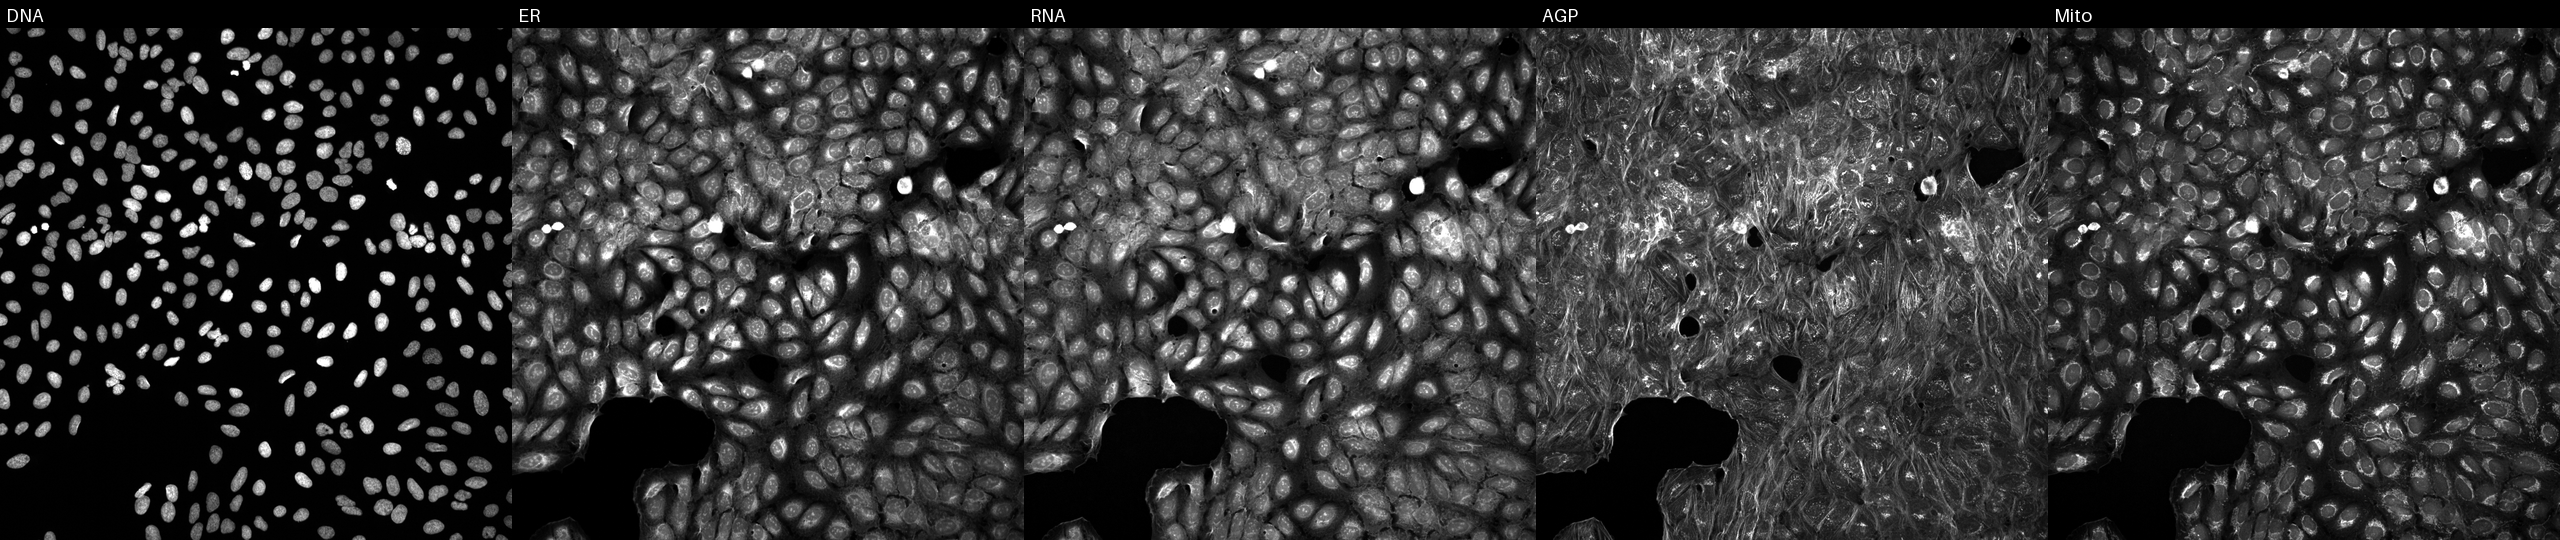
This image strip shows the five Cell Painting channels for a single field of U2OS cells perturbed with a small-molecule compound (InChIKey QESQGTFWEQMCMH-UHFFFAOYSA-N). Panels show, left to right, DNA (nuclei); ER (endoplasmic reticulum); RNA (nucleoli and cytoplasmic RNA); AGP (actin cytoskeleton, Golgi, and plasma membrane); Mito (mitochondria). Source 5, plate ACPJUM012, well K21.